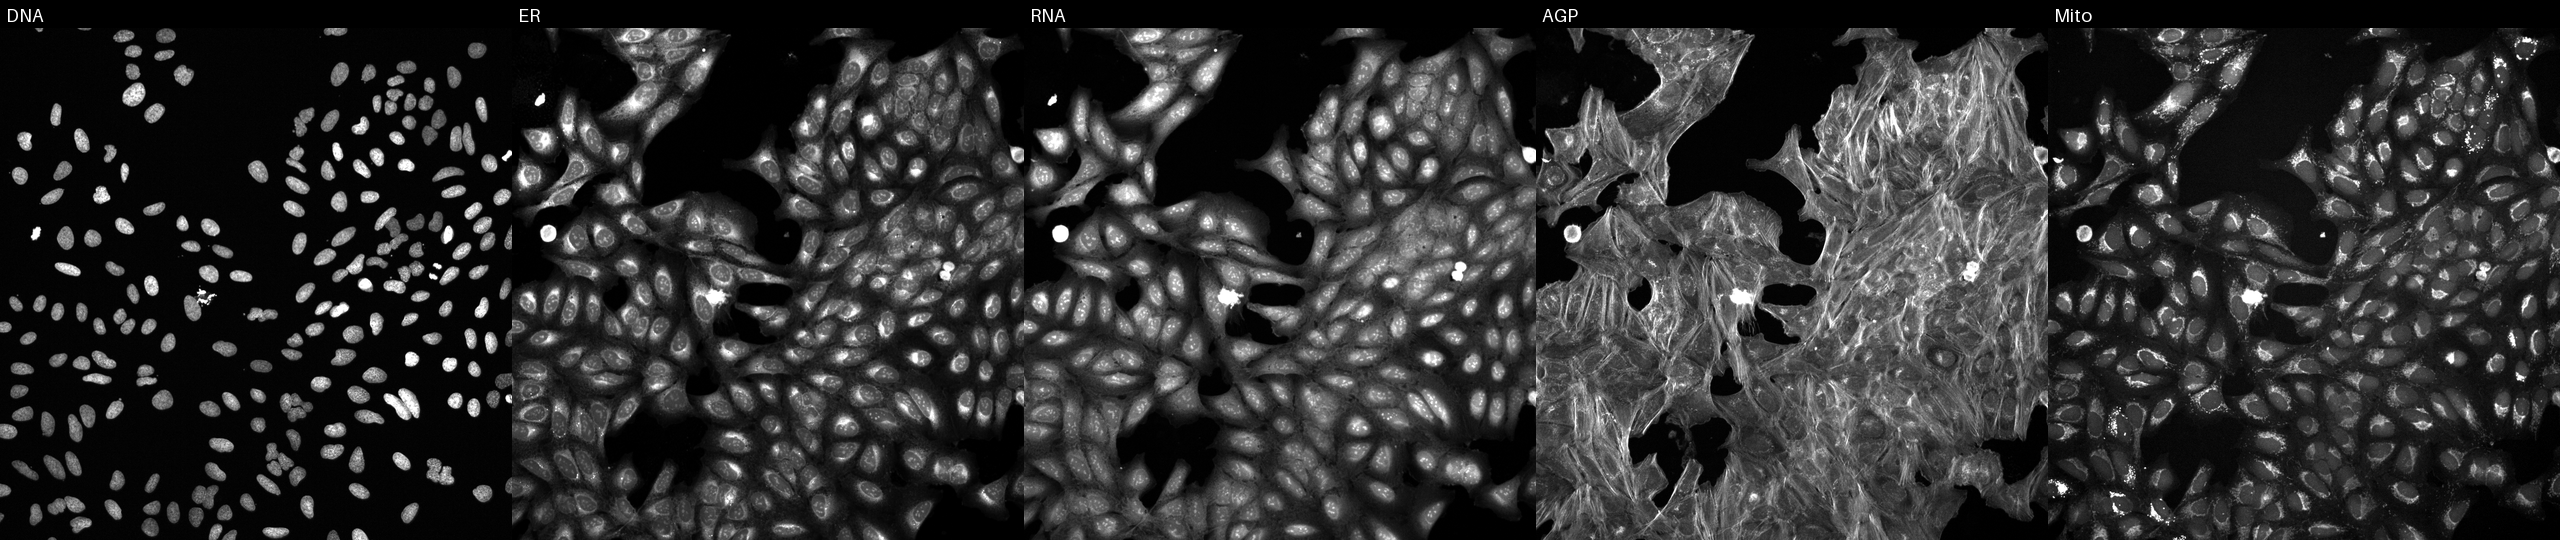
Five-channel Cell Painting image of U2OS cells exposed to a small-molecule compound (JUMP id JCP2022_105539). The five panels, left to right, show DNA, ER, RNA, AGP, and Mito.